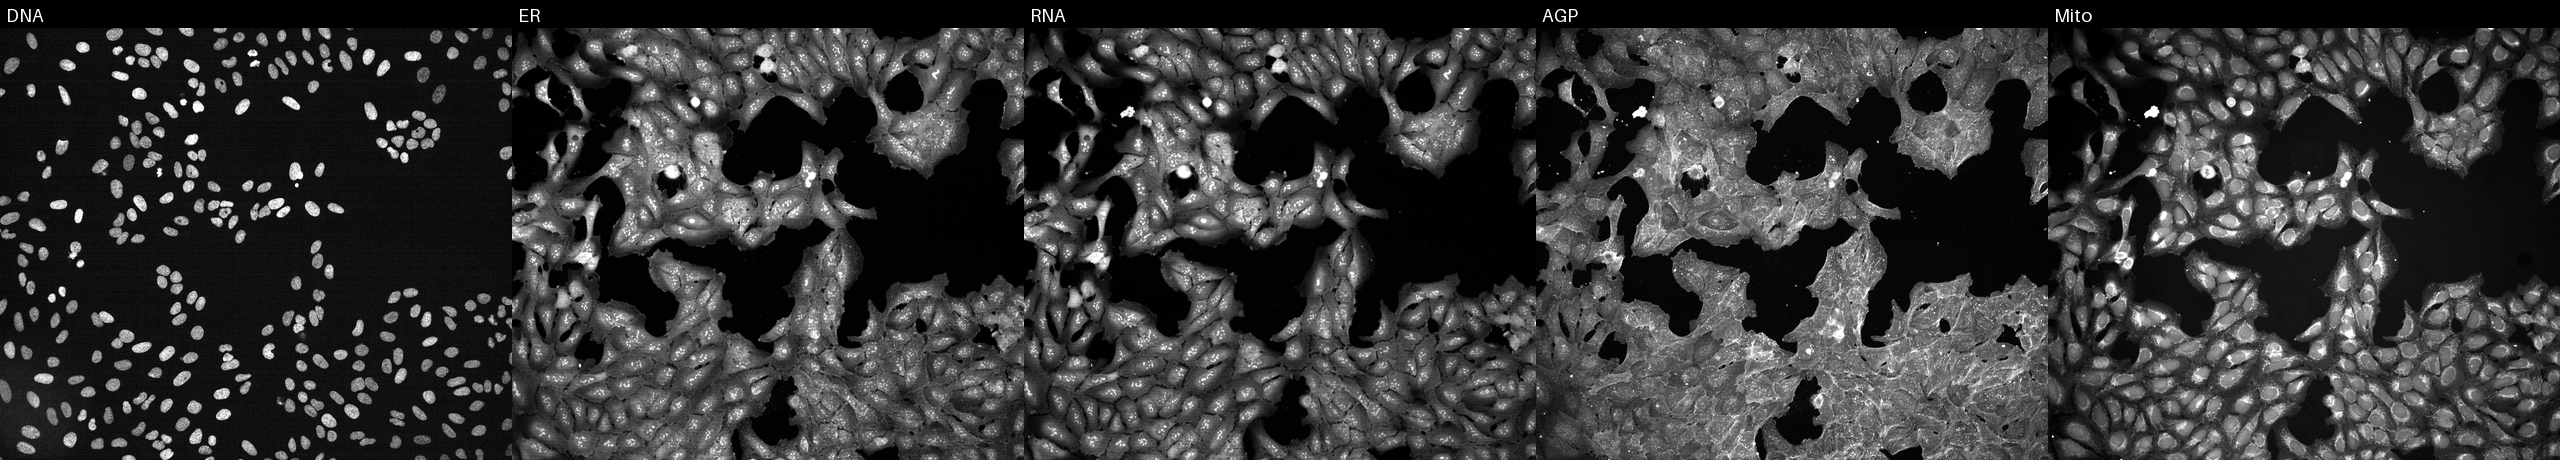
Five-channel Cell Painting image of U2OS cells treated with a small-molecule compound (InChIKey KXDROGADUISDGY-UHFFFAOYSA-N). Channels (left→right): Hoechst 33342, concanavalin A, SYTO 14, phalloidin and WGA, MitoTracker.